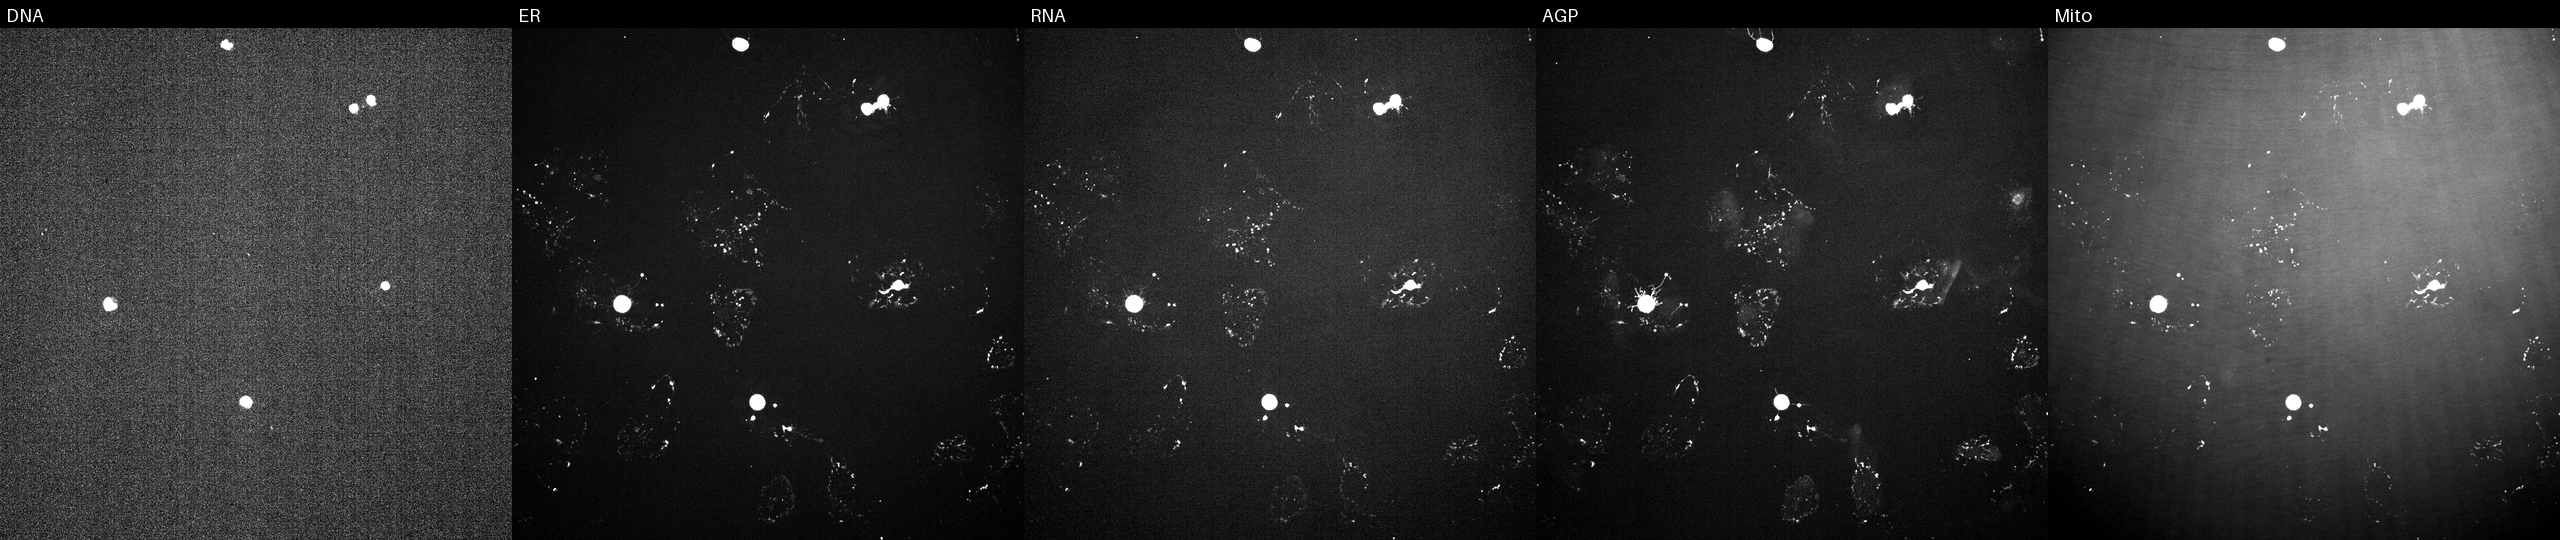
High-content fluorescence microscopy (Cell Painting). Cell line: U2OS. Perturbation: exposed to a small-molecule compound (InChIKey PKCYYPHSCUSQDK-UHFFFAOYSA-N). Panels show, left to right, Hoechst 33342, concanavalin A, SYTO 14, phalloidin and WGA, MitoTracker. Source 2, plate 1053597936, well G18.